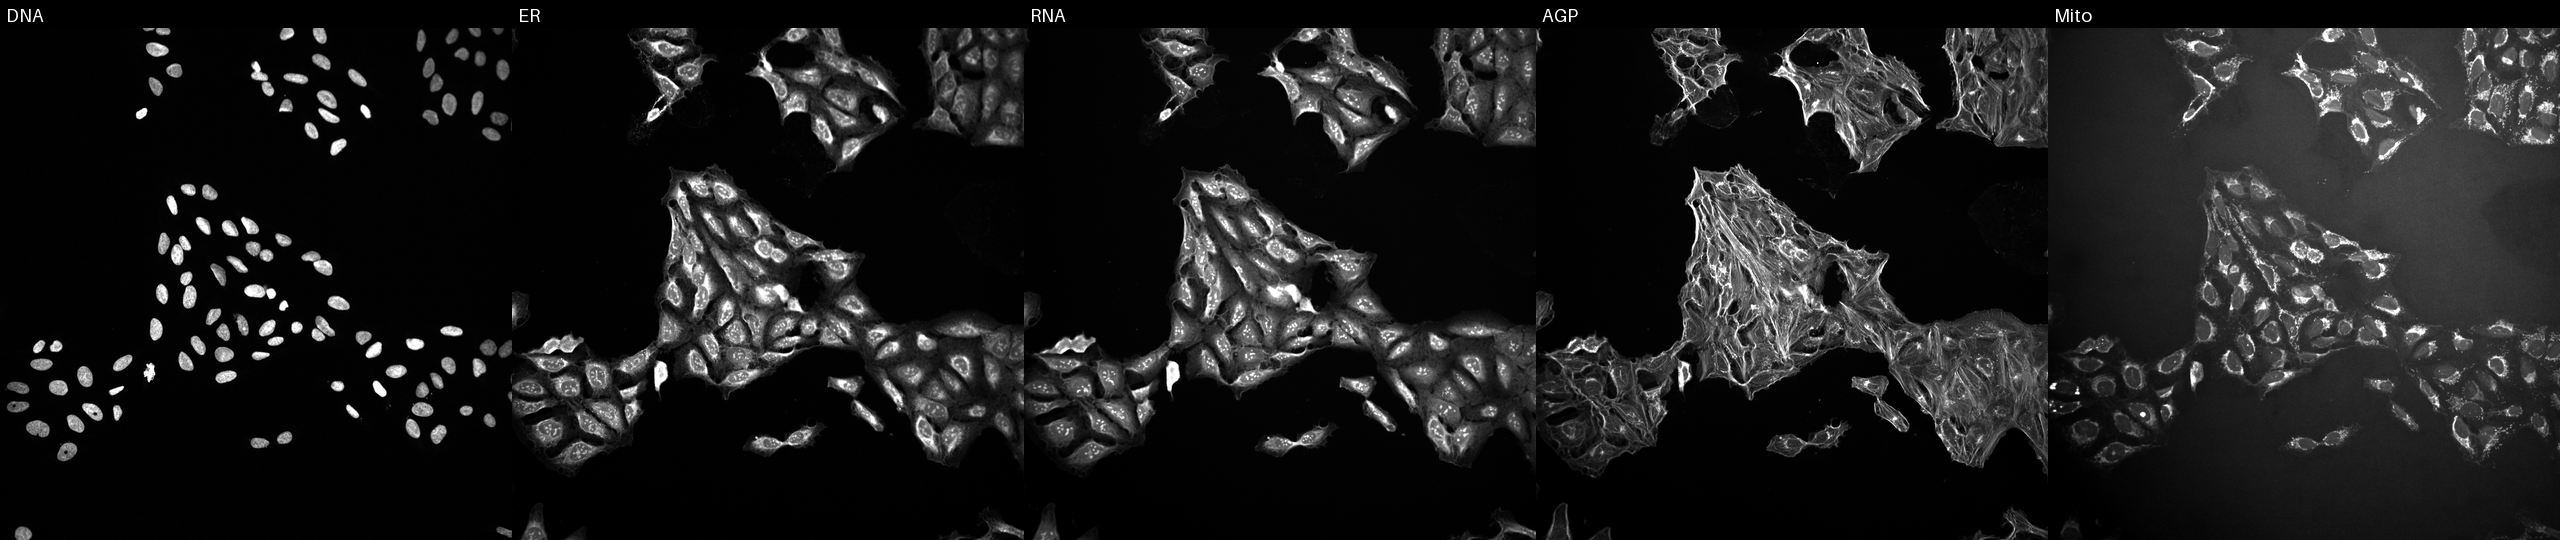
JUMP Cell Painting — TARGET2 plate. U2OS cells exposed to a small-molecule compound (InChIKey FNYLWPVRPXGIIP-UHFFFAOYSA-N). The five panels, left to right, show DNA (nuclei); ER (endoplasmic reticulum); RNA (nucleoli and cytoplasmic RNA); AGP (actin cytoskeleton, Golgi, and plasma membrane); Mito (mitochondria).